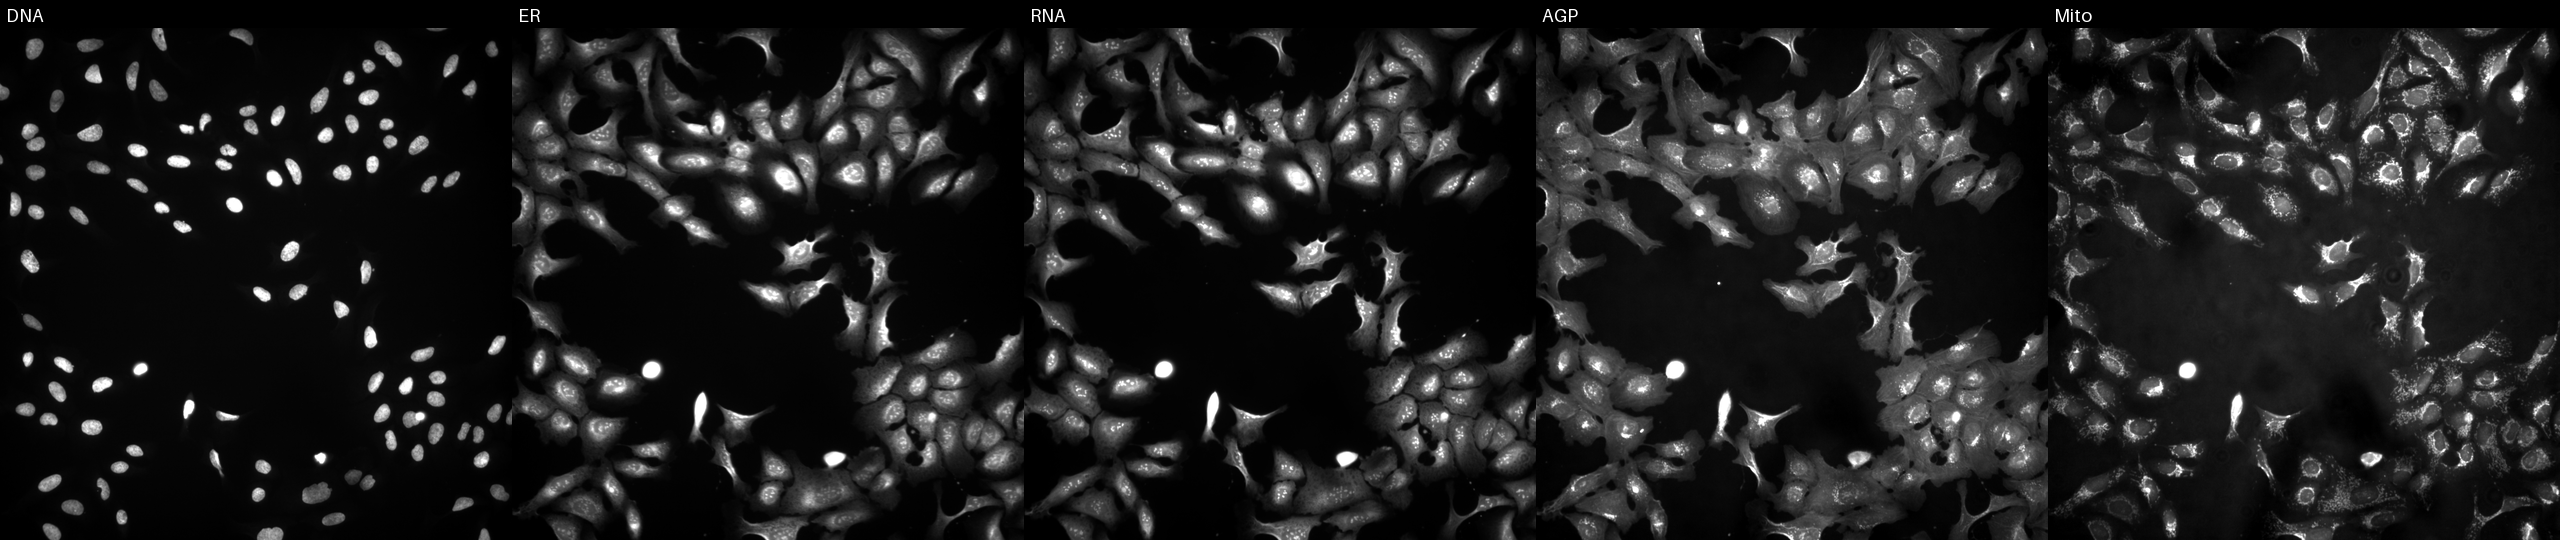
High-content fluorescence microscopy (Cell Painting). Cell line: U2OS. Perturbation: transduced with an ORF construct for ULK4. The five panels, left to right, show DNA, ER, RNA, AGP, and Mito. Source 4, plate BR00121543, well G01.